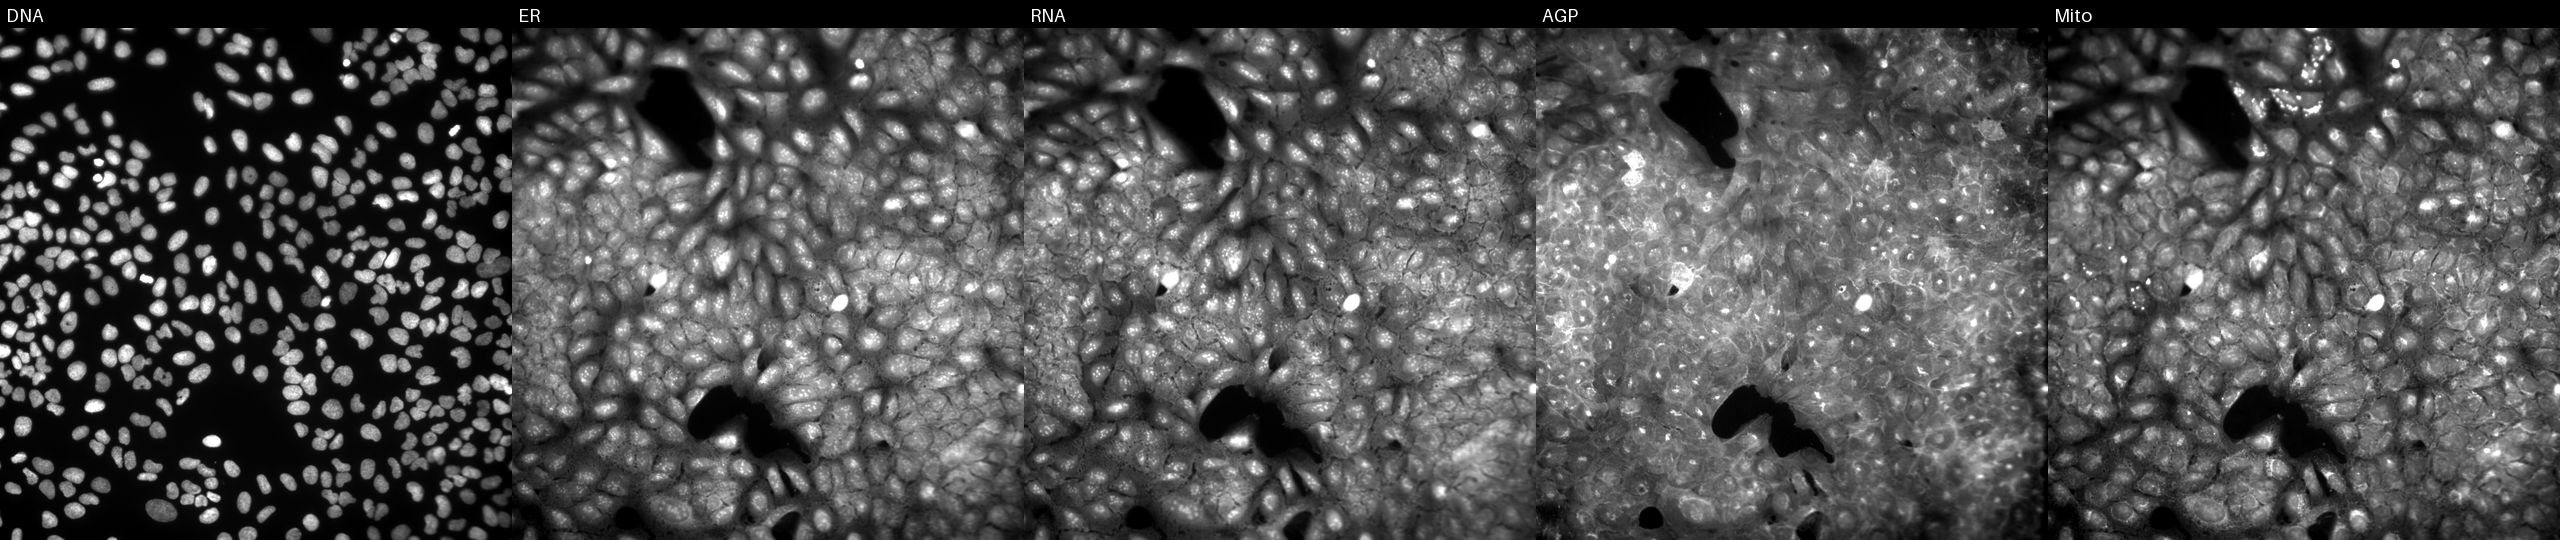
High-content fluorescence microscopy (Cell Painting). Cell line: U2OS. Perturbation: exposed to a small-molecule compound (InChIKey YNBITVYUGVJHPZ-UHFFFAOYSA-N) (JUMP id JCP2022_109523). Panels show, left to right, DNA (nuclei); ER (endoplasmic reticulum); RNA (nucleoli and cytoplasmic RNA); AGP (actin cytoskeleton, Golgi, and plasma membrane); Mito (mitochondria). Source 9, plate GR00003382, well AA39.